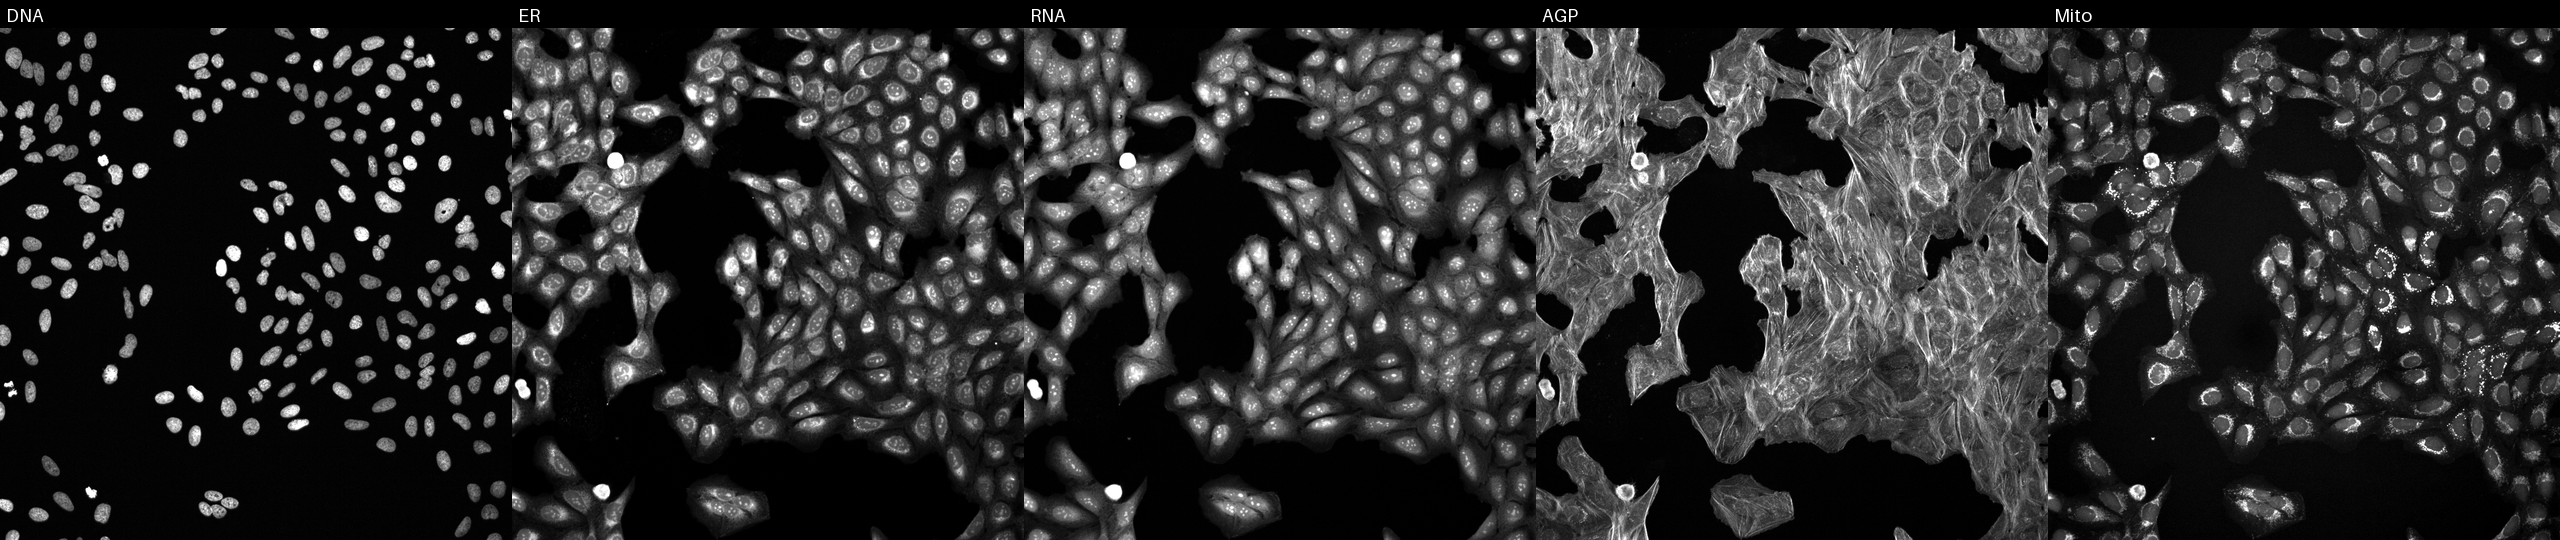
Panels show, left to right, DNA, ER, RNA, AGP, and Mito. U2OS osteosarcoma cells perturbed with a small-molecule compound (InChIKey PHOGQKDIVUJGMJ-UHFFFAOYSA-N) [SMILES: COC(=O)C1=C(C)N=C(C)C(C(=O)OC(C)(C)CN(C)CCC(c2ccccc2)c2ccccc2)C1c1cccc([N+](=O)[O-])c1] (JUMP id JCP2022_068634). Cell Painting assay, JUMP-CP dataset.